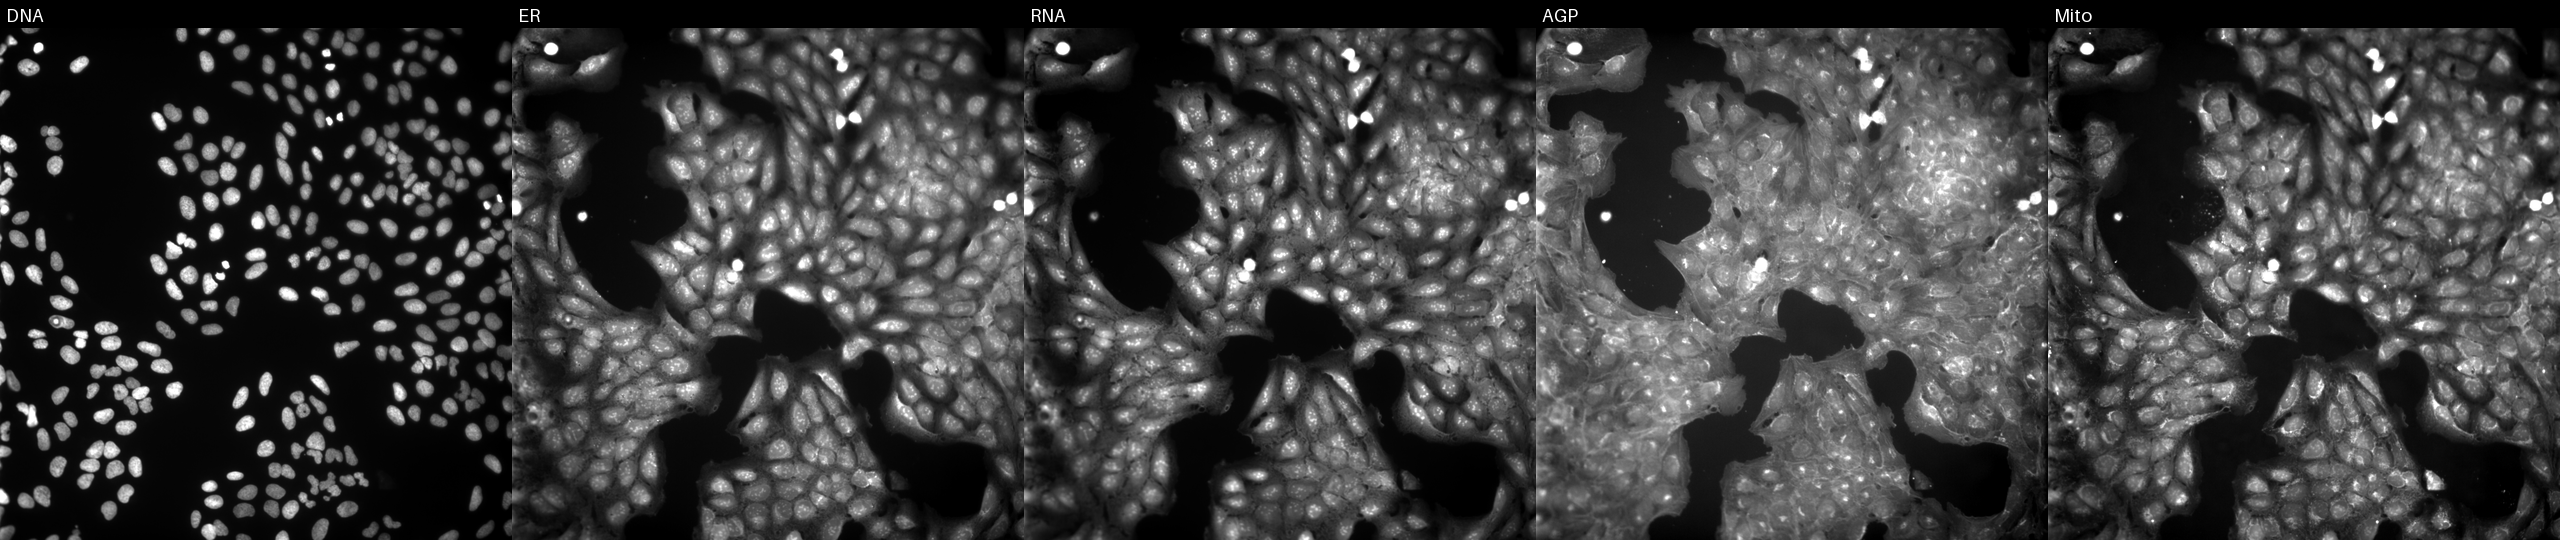
High-content fluorescence microscopy (Cell Painting). Cell line: U2OS. Perturbation: exposed to a small-molecule compound (InChIKey NWCFGGGTZNZSRA-UHFFFAOYSA-N) (JUMP id JCP2022_061729). Panels show, left to right, DNA (nuclei); ER (endoplasmic reticulum); RNA (nucleoli and cytoplasmic RNA); AGP (actin cytoskeleton, Golgi, and plasma membrane); Mito (mitochondria).